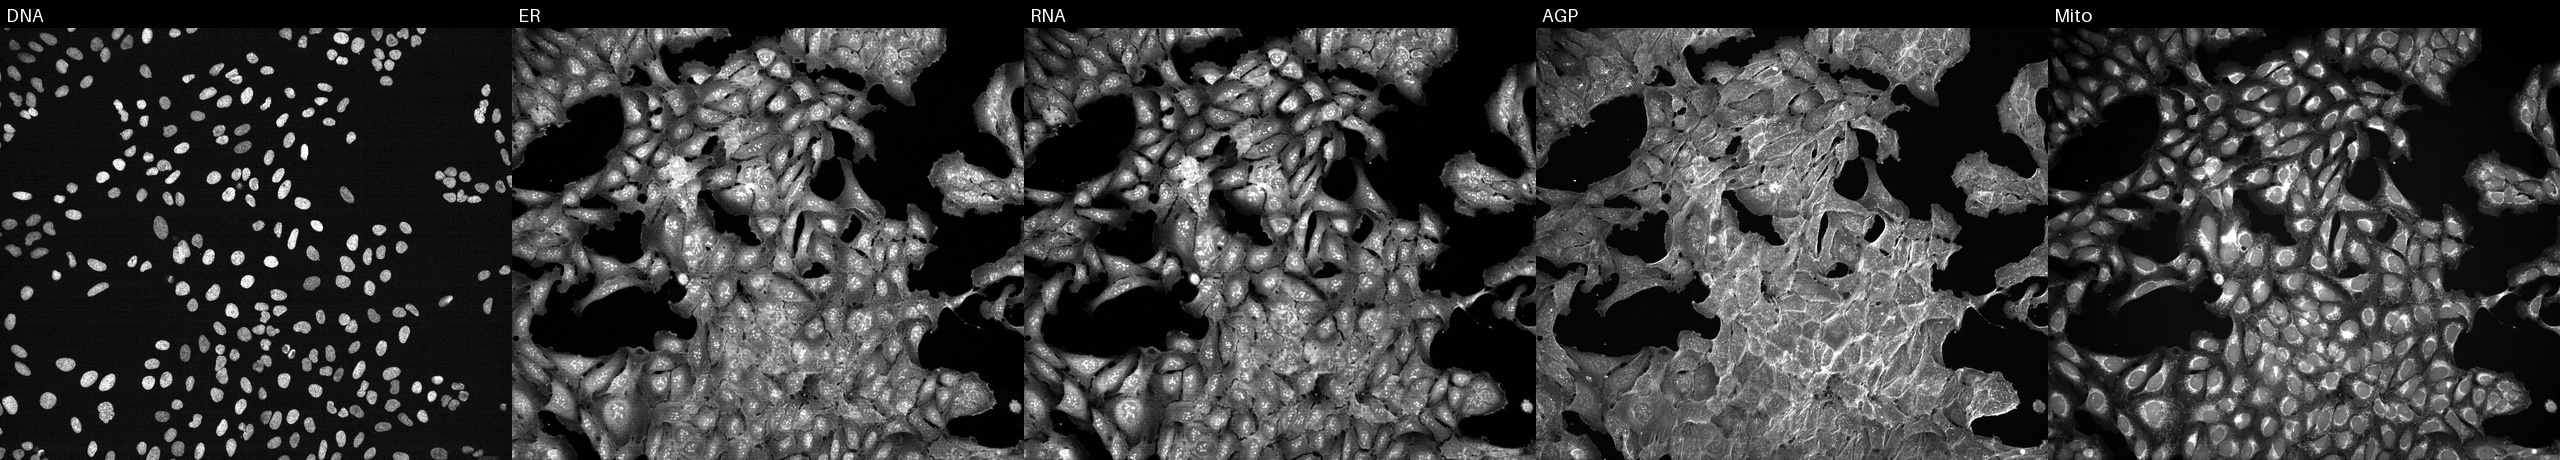
Five-channel Cell Painting image of U2OS cells exposed to a small-molecule compound. From left to right: Hoechst 33342, concanavalin A, SYTO 14, phalloidin and WGA, MitoTracker.